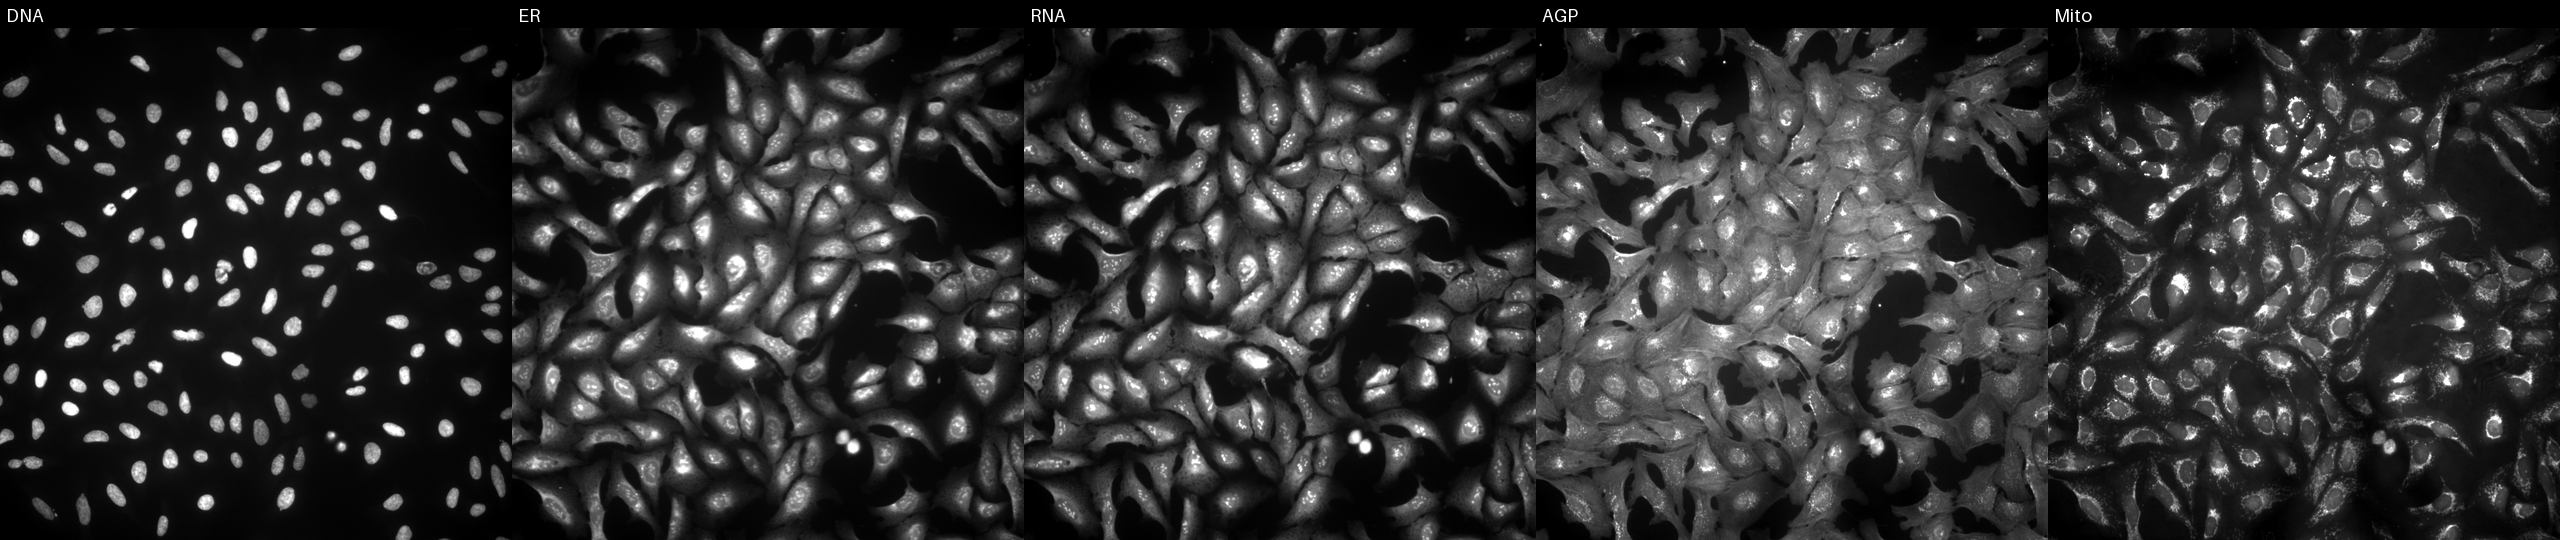
Five-channel Cell Painting image of U2OS cells expressing LUCIFERASE (ORF negative control) (JUMP id JCP2022_915130). The five panels, left to right, show DNA, ER, RNA, AGP, and Mito. Source 4, plate BR00123506, well I08.